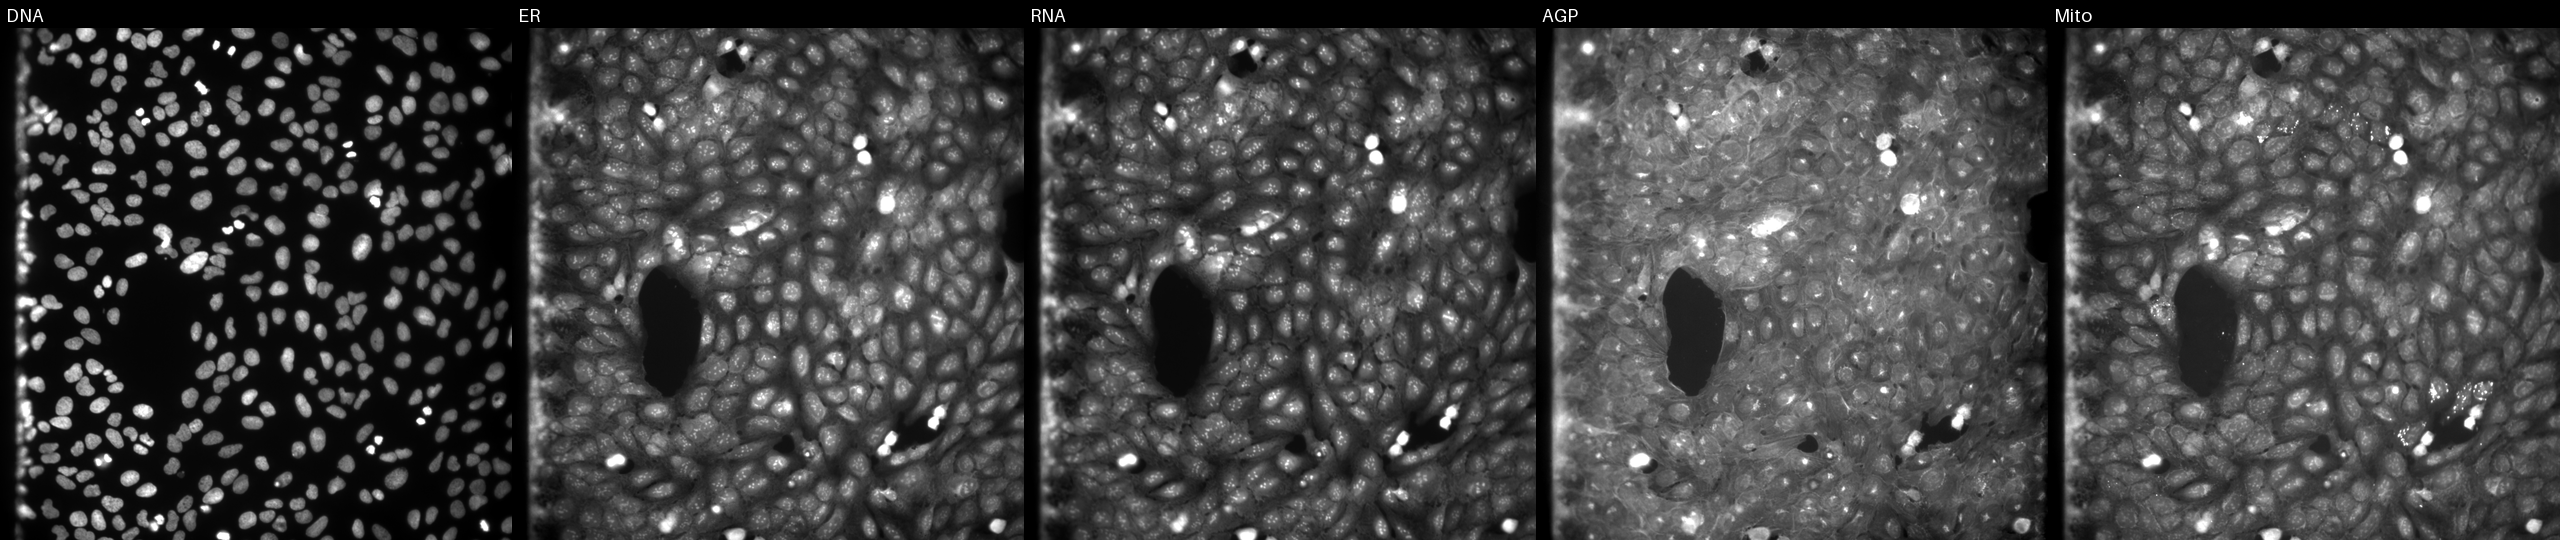
Five-channel Cell Painting image of U2OS cells treated with a small-molecule compound (InChIKey UUWLXFVSMOQYFK-UHFFFAOYSA-N) (JUMP id JCP2022_091731). Channels (left→right): DNA (nuclei); ER (endoplasmic reticulum); RNA (nucleoli and cytoplasmic RNA); AGP (actin cytoskeleton, Golgi, and plasma membrane); Mito (mitochondria).